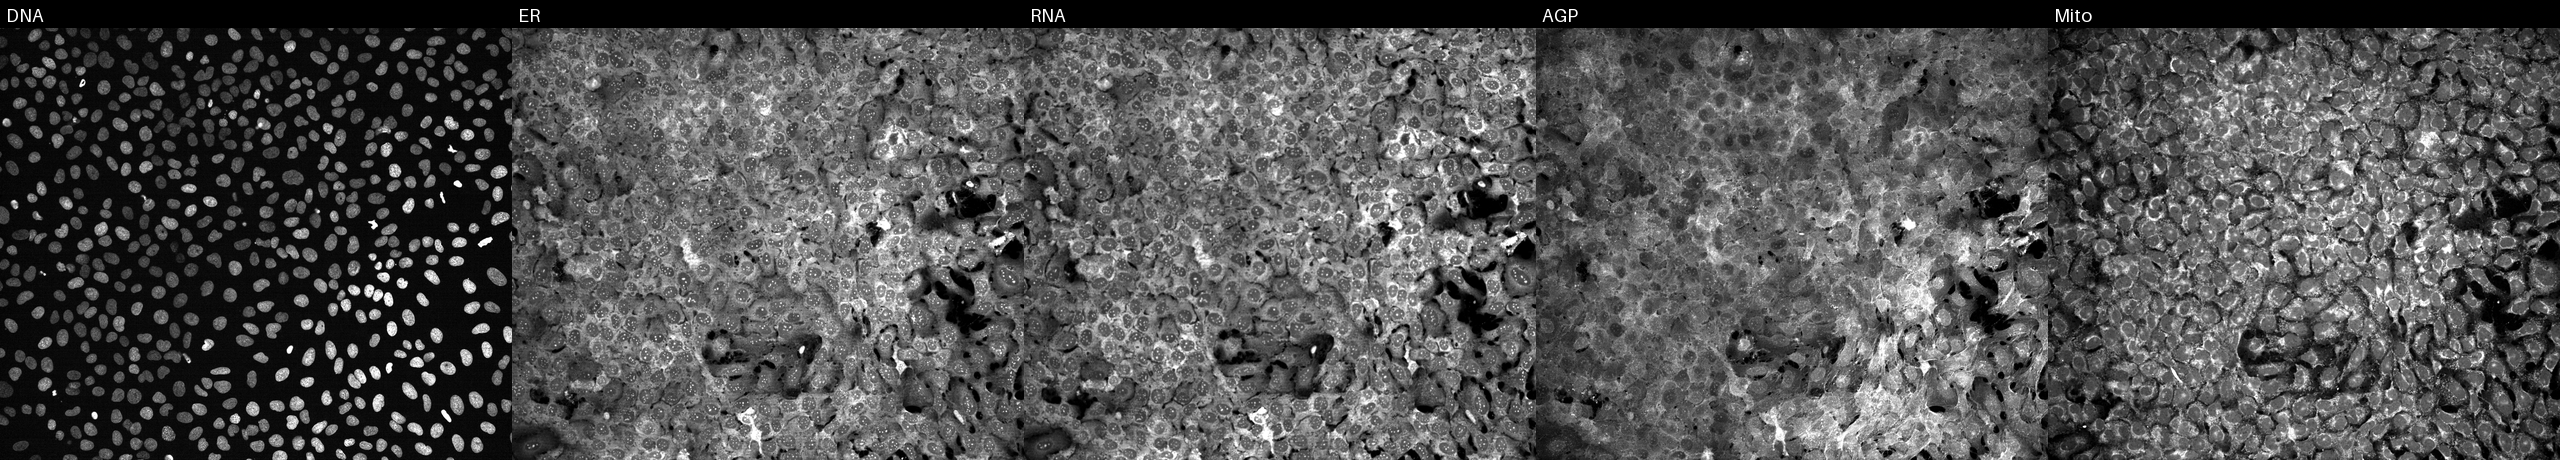
This image strip shows the five Cell Painting channels for a single field of U2OS cells treated with FK-866 (positive-control compound) (JUMP id JCP2022_046054). The five panels, left to right, show DNA, ER, RNA, AGP, and Mito. Source 13, plate CP-CC9-R4-04, well D01.